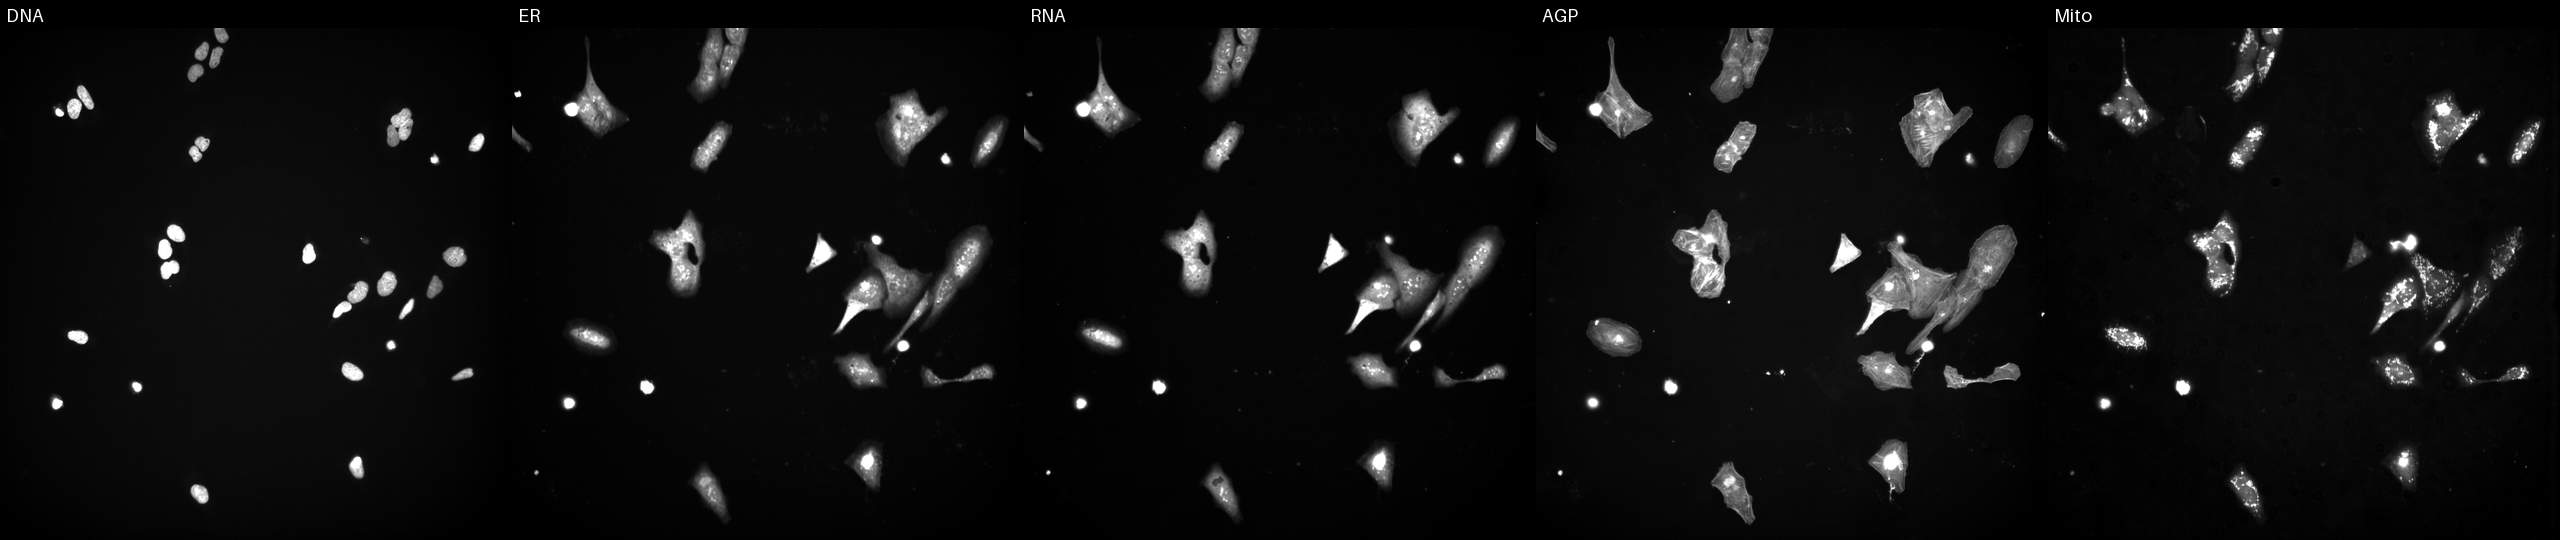
Five-channel Cell Painting image of U2OS cells perturbed with a small-molecule compound (InChIKey YKJYKKNCCRKFSL-UHFFFAOYSA-N) [SMILES: COc1ccc(CC2NCC(O)C2OC(C)=O)cc1] (JUMP id JCP2022_109043). Channels (left→right): DNA (nuclei); ER (endoplasmic reticulum); RNA (nucleoli and cytoplasmic RNA); AGP (actin cytoskeleton, Golgi, and plasma membrane); Mito (mitochondria). Source 3, plate JCPQC051, well L09.